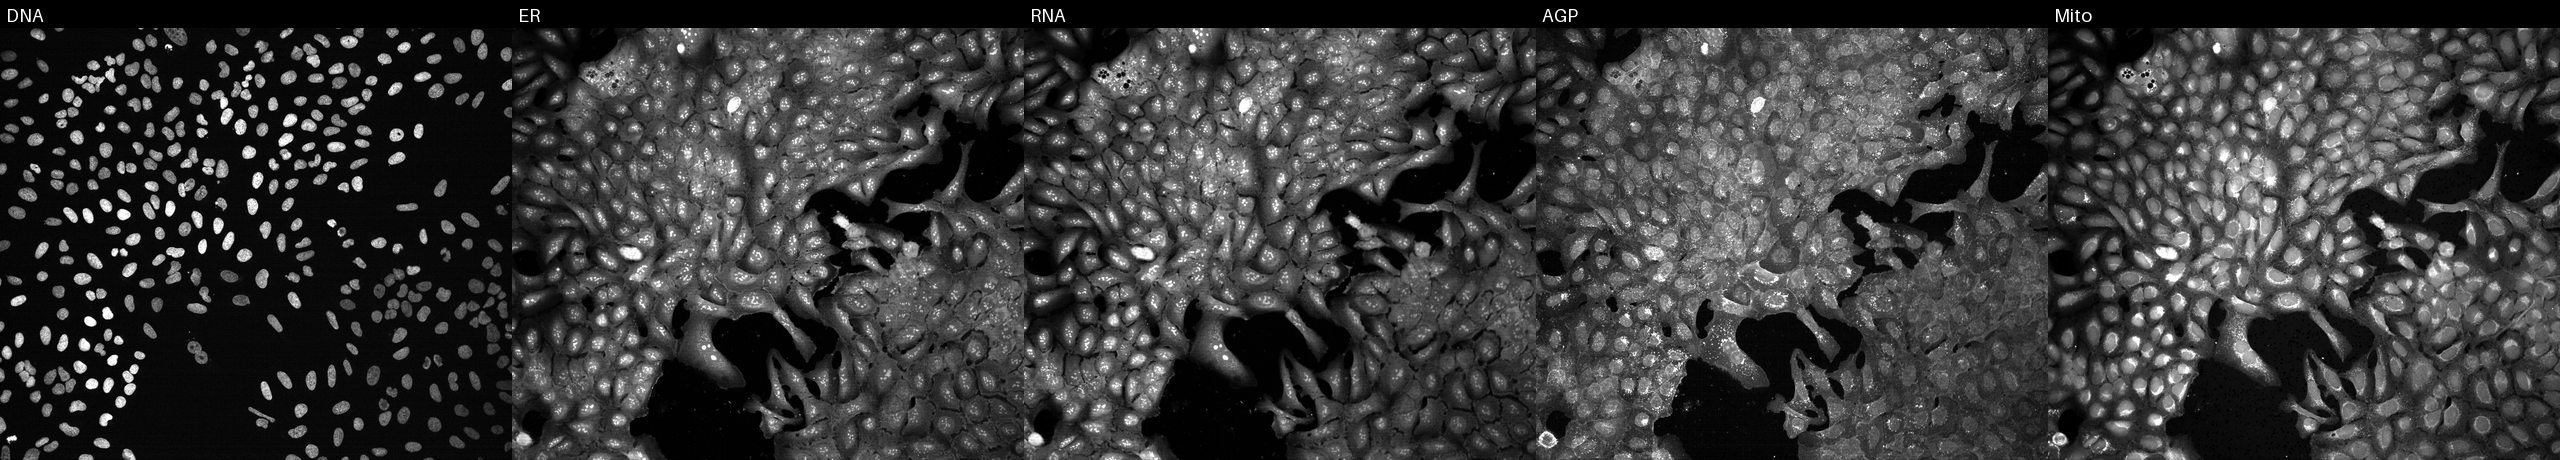
This image strip shows the five Cell Painting channels for a single field of U2OS cells CRISPR-edited to disrupt SLC41A2 (JUMP id JCP2022_806537). Channels (left→right): DNA, ER, RNA, AGP, and Mito.